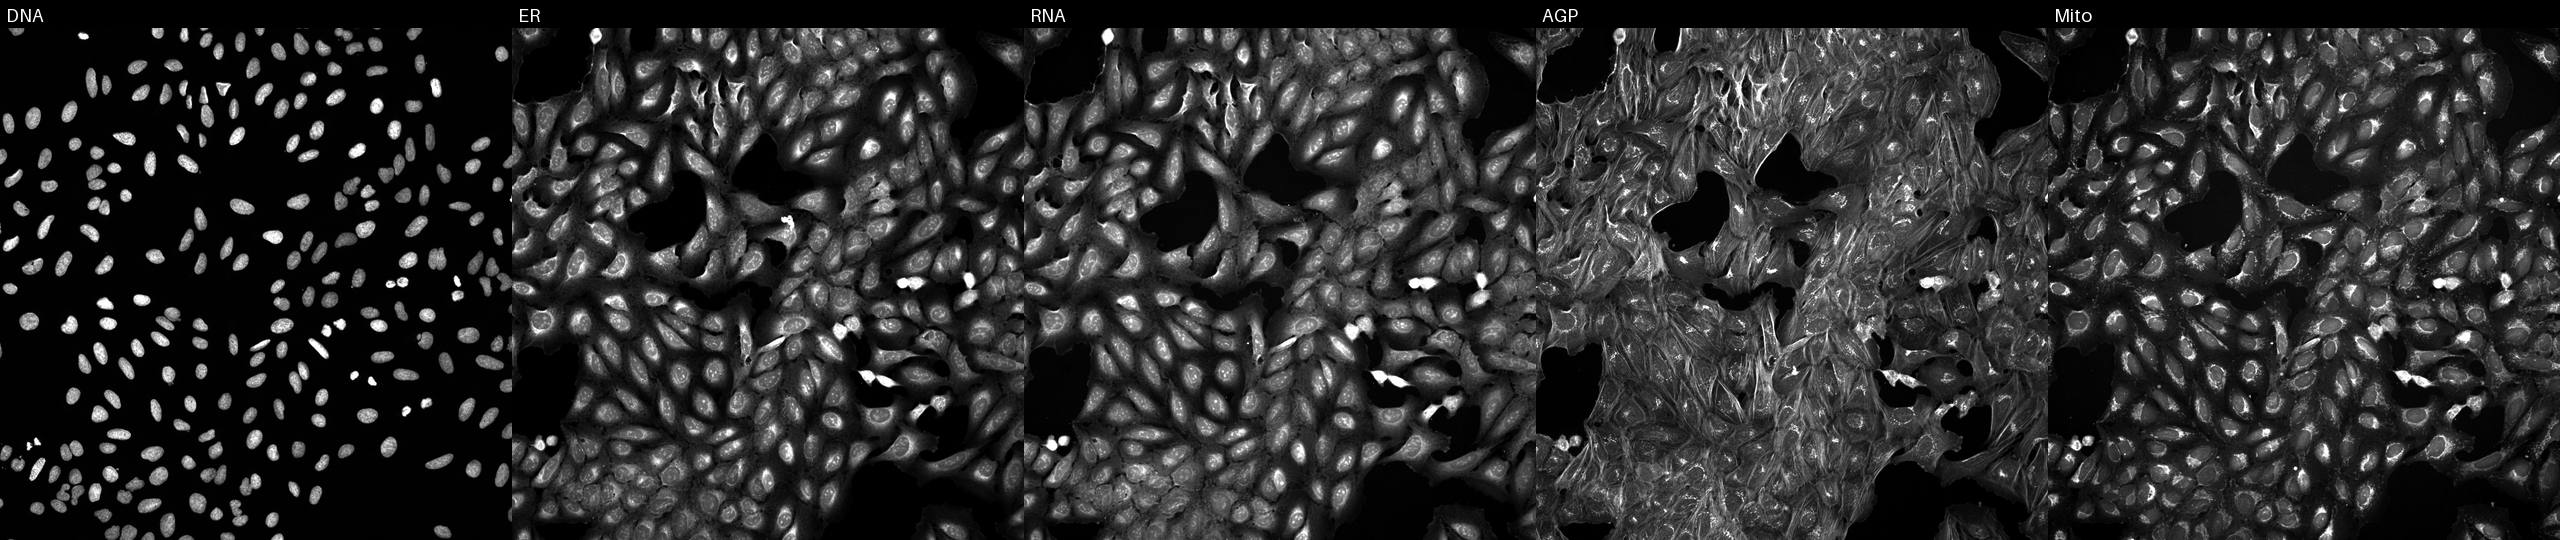
This image strip shows the five Cell Painting channels for a single field of U2OS cells exposed to a small-molecule compound (InChIKey QFWCYNPOPKQOKV-UHFFFAOYSA-N) [SMILES: COc1cccc(-c2cc(=O)c3ccccc3o2)c1N] (JUMP id JCP2022_073156). Panels show, left to right, DNA (nuclei); ER (endoplasmic reticulum); RNA (nucleoli and cytoplasmic RNA); AGP (actin cytoskeleton, Golgi, and plasma membrane); Mito (mitochondria). Source 5, plate ACPJUM051, well E03.